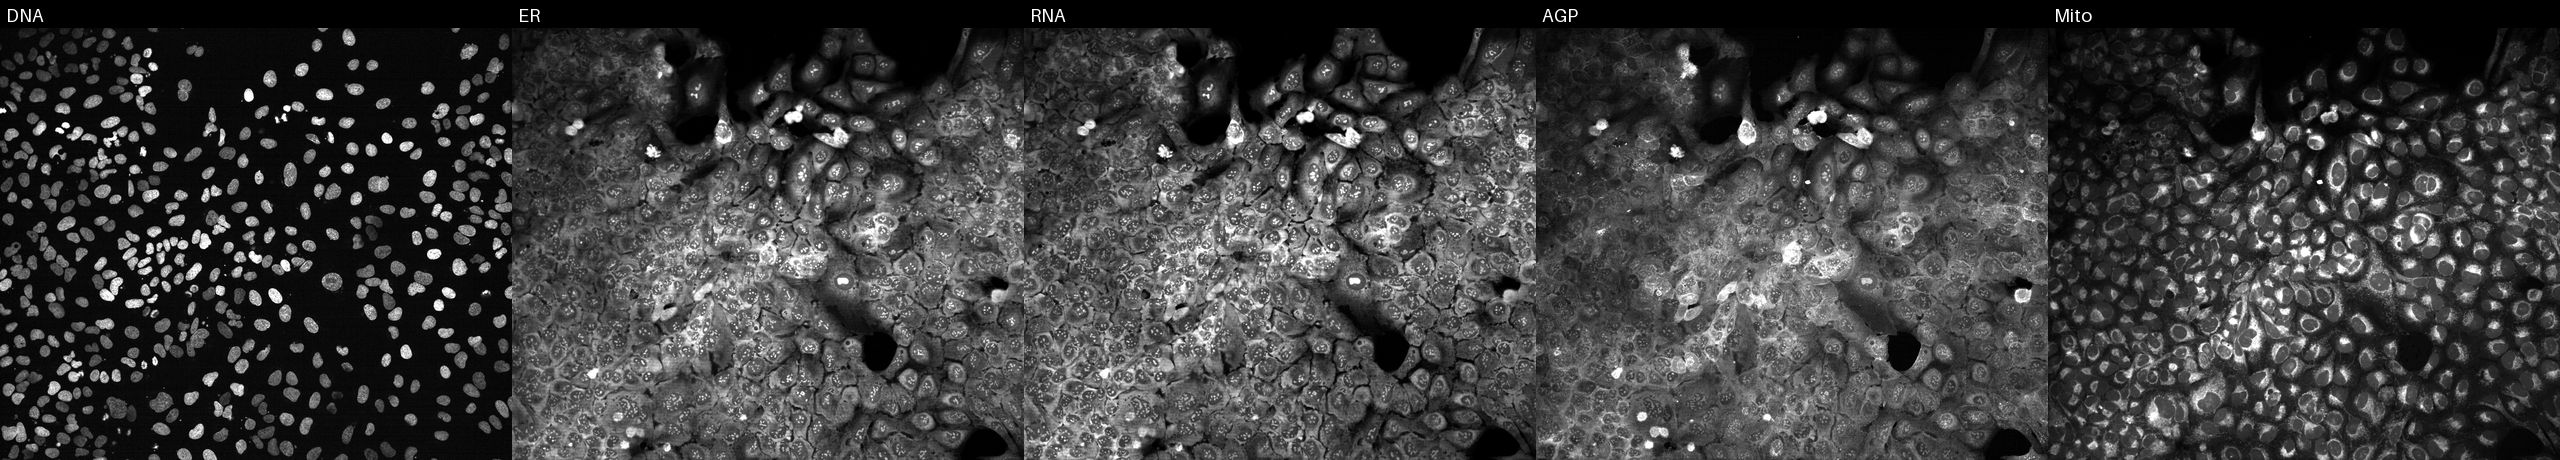
U2OS cells, Cell Painting assay, with SHFM1 knocked out by CRISPR (JUMP id JCP2022_806322). Panels show, left to right, DNA (nuclei); ER (endoplasmic reticulum); RNA (nucleoli and cytoplasmic RNA); AGP (actin cytoskeleton, Golgi, and plasma membrane); Mito (mitochondria). Each panel is percentile-stretched 16-bit fluorescence. Source 13, plate CP-CC9-R4-03, well N16.